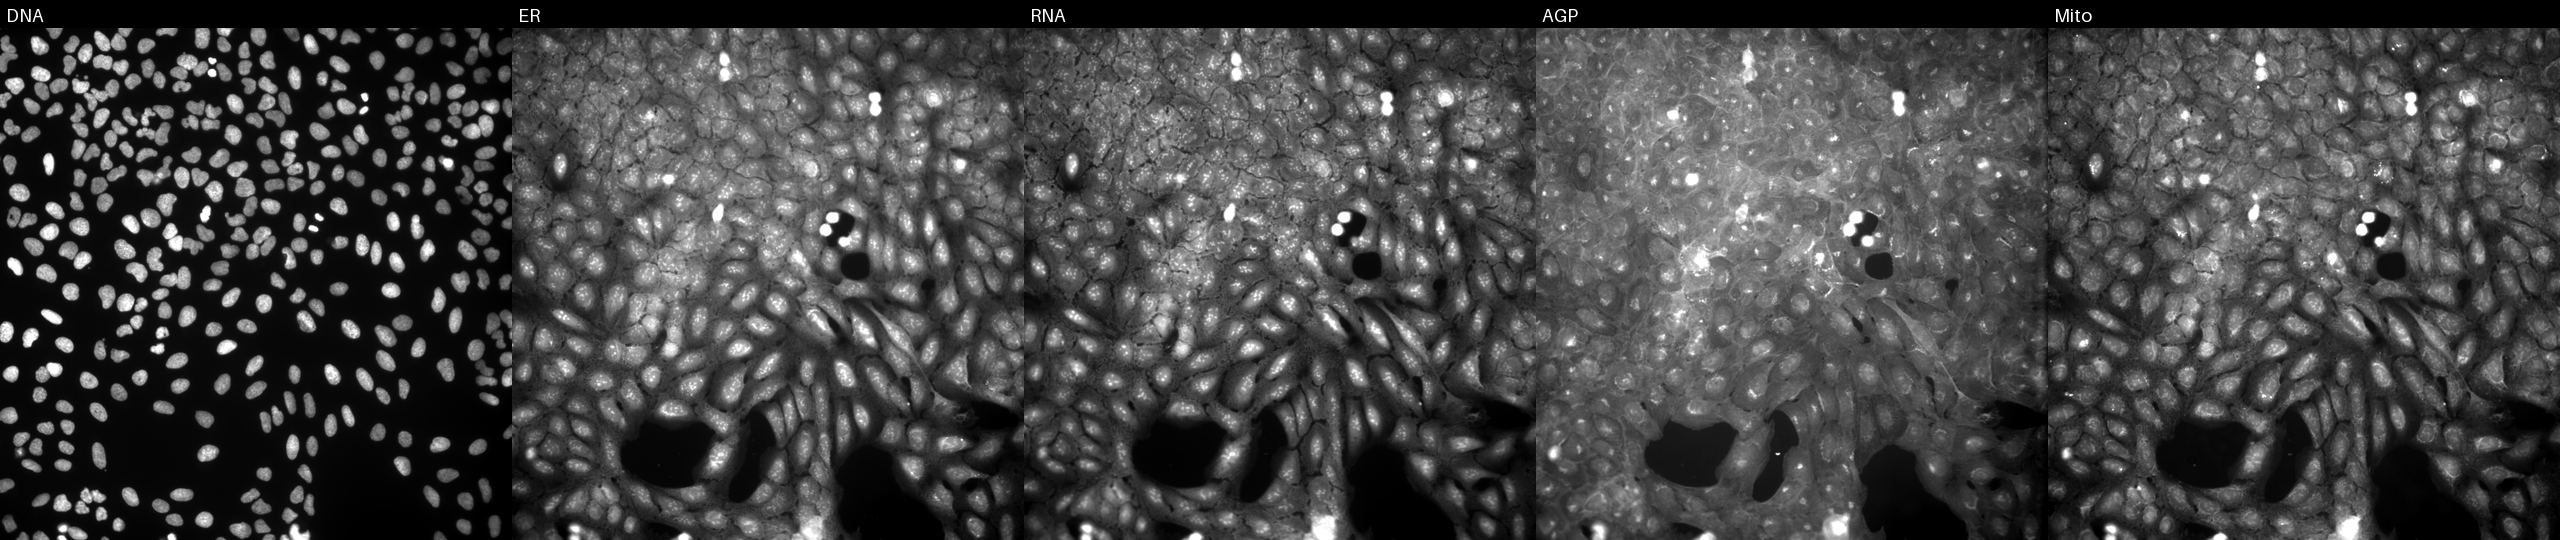
High-content fluorescence microscopy (Cell Painting). Cell line: U2OS. Perturbation: exposed to a small-molecule compound (InChIKey WYGORTTUQBVBQX-UHFFFAOYSA-N) (JUMP id JCP2022_101982). Channels (left→right): Hoechst 33342, concanavalin A, SYTO 14, phalloidin and WGA, MitoTracker.